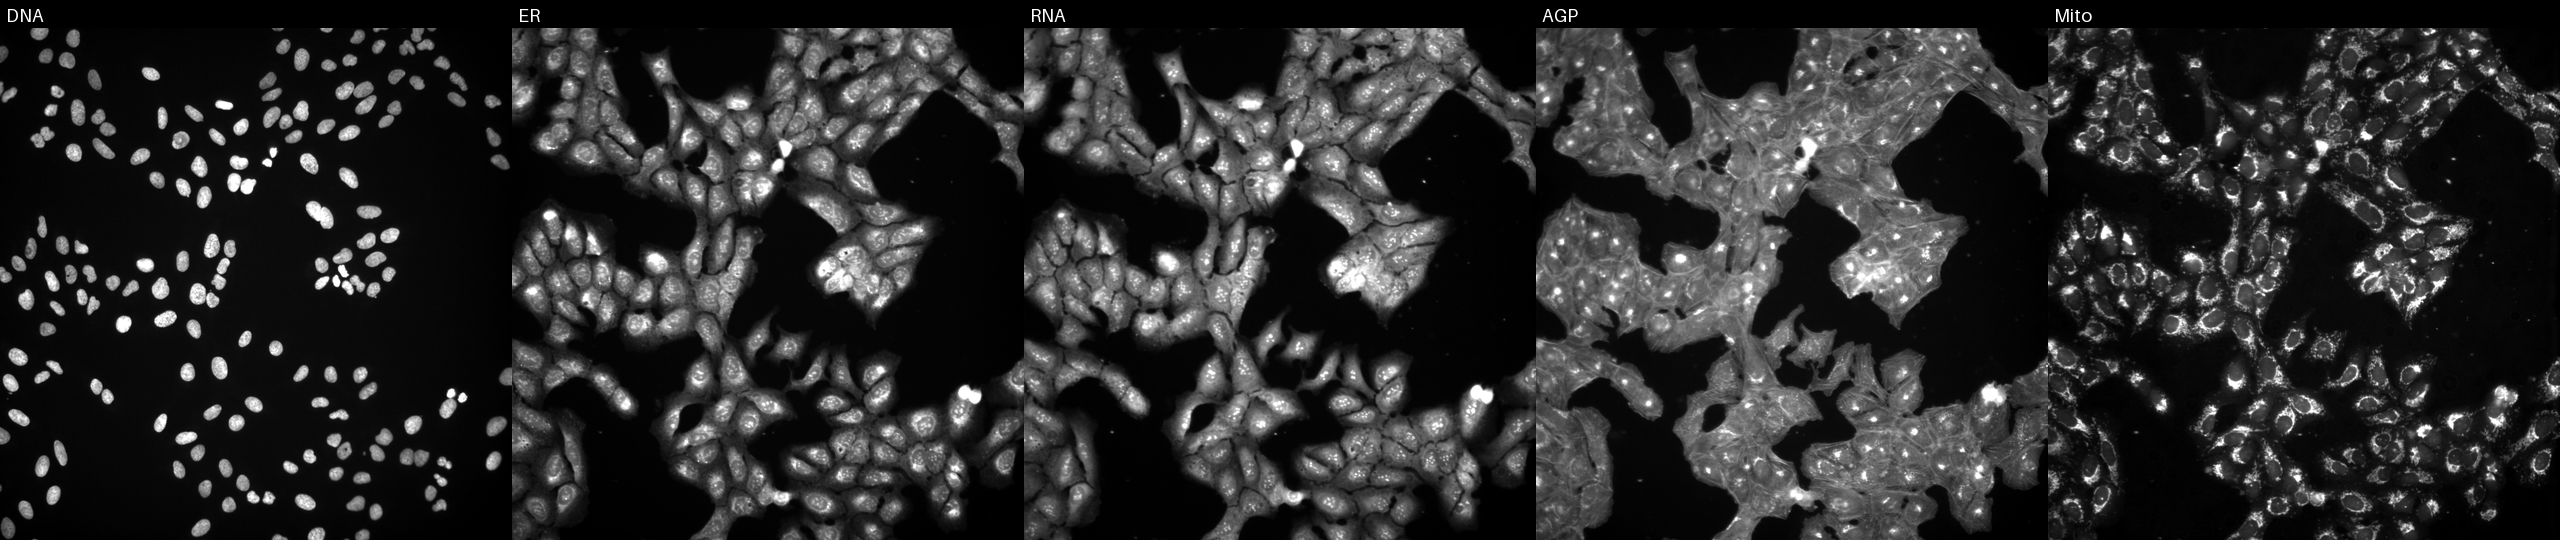
U2OS cells, Cell Painting assay, exposed to a small-molecule compound. Panels show, left to right, DNA, ER, RNA, AGP, and Mito. Each panel is percentile-stretched 16-bit fluorescence. Source 3, plate BR5867b3, well I06.